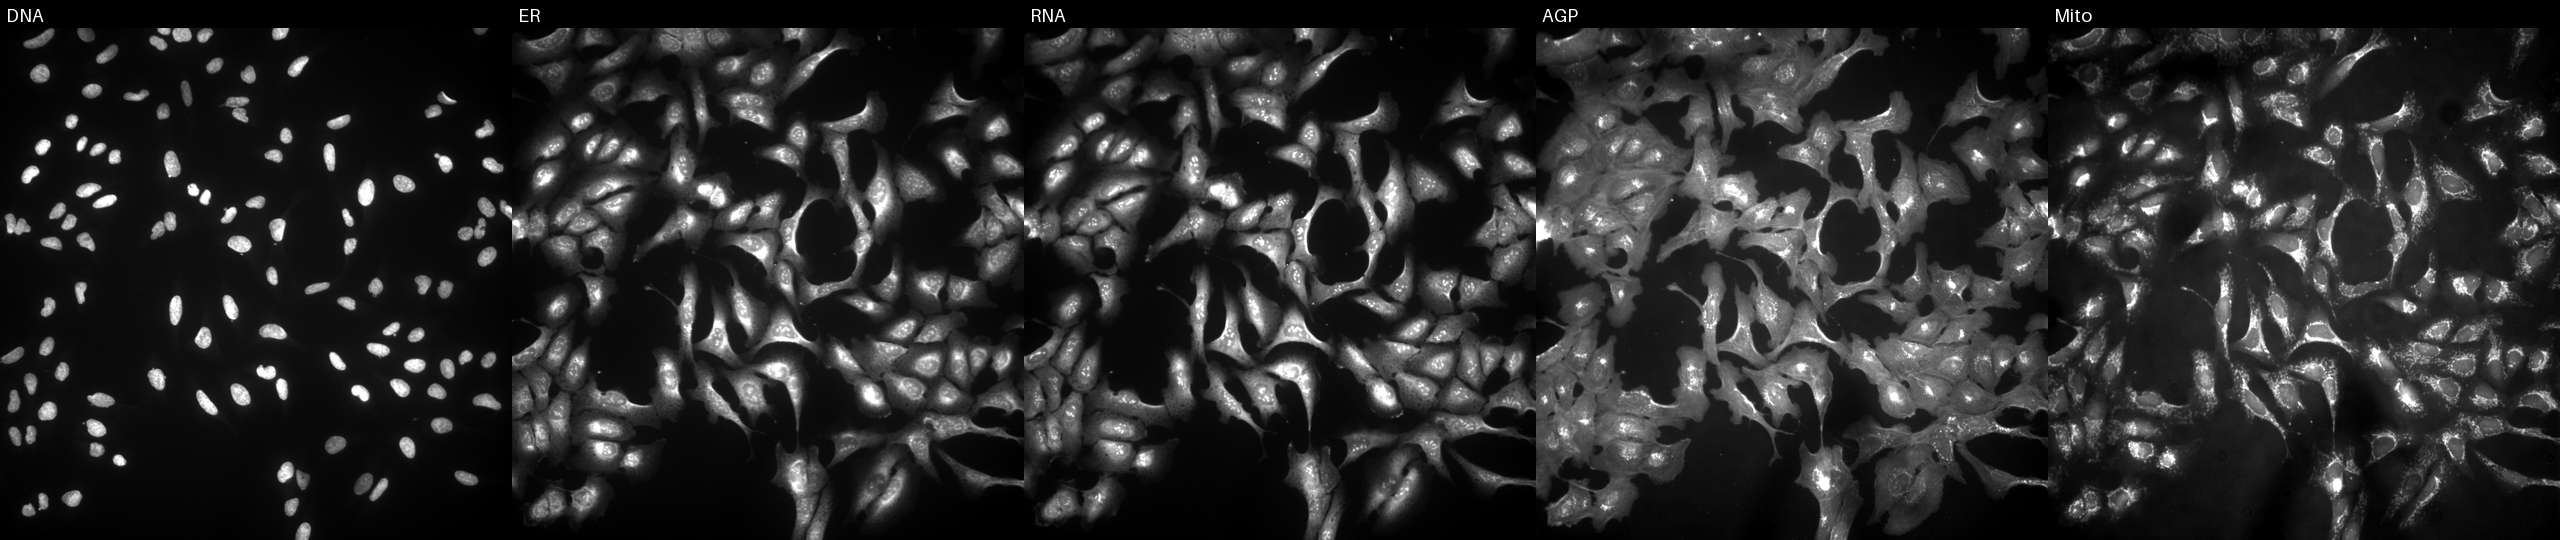
JUMP Cell Painting — ORF plate. U2OS cells overexpressing TBXAS1 via ORF transduction (JUMP id JCP2022_901534). The five panels, left to right, show DNA (nuclei); ER (endoplasmic reticulum); RNA (nucleoli and cytoplasmic RNA); AGP (actin cytoskeleton, Golgi, and plasma membrane); Mito (mitochondria). Source 4, plate BR00123506, well M17.